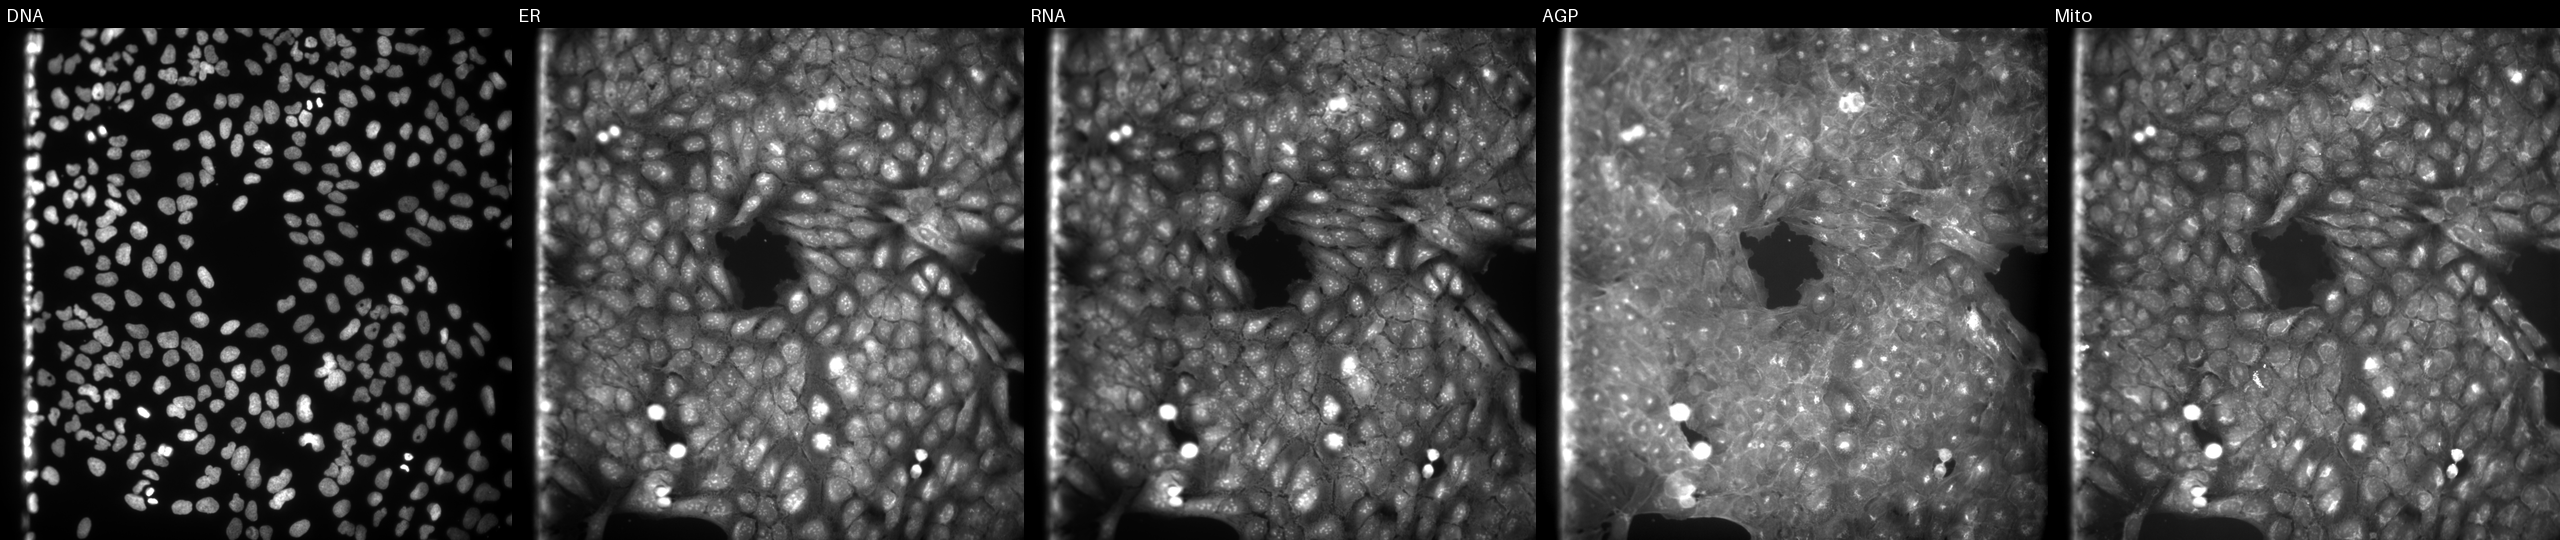
Five-channel Cell Painting image of U2OS cells exposed to DMSO alone as a negative control (JUMP id JCP2022_033924). Panels show, left to right, DNA, ER, RNA, AGP, and Mito.